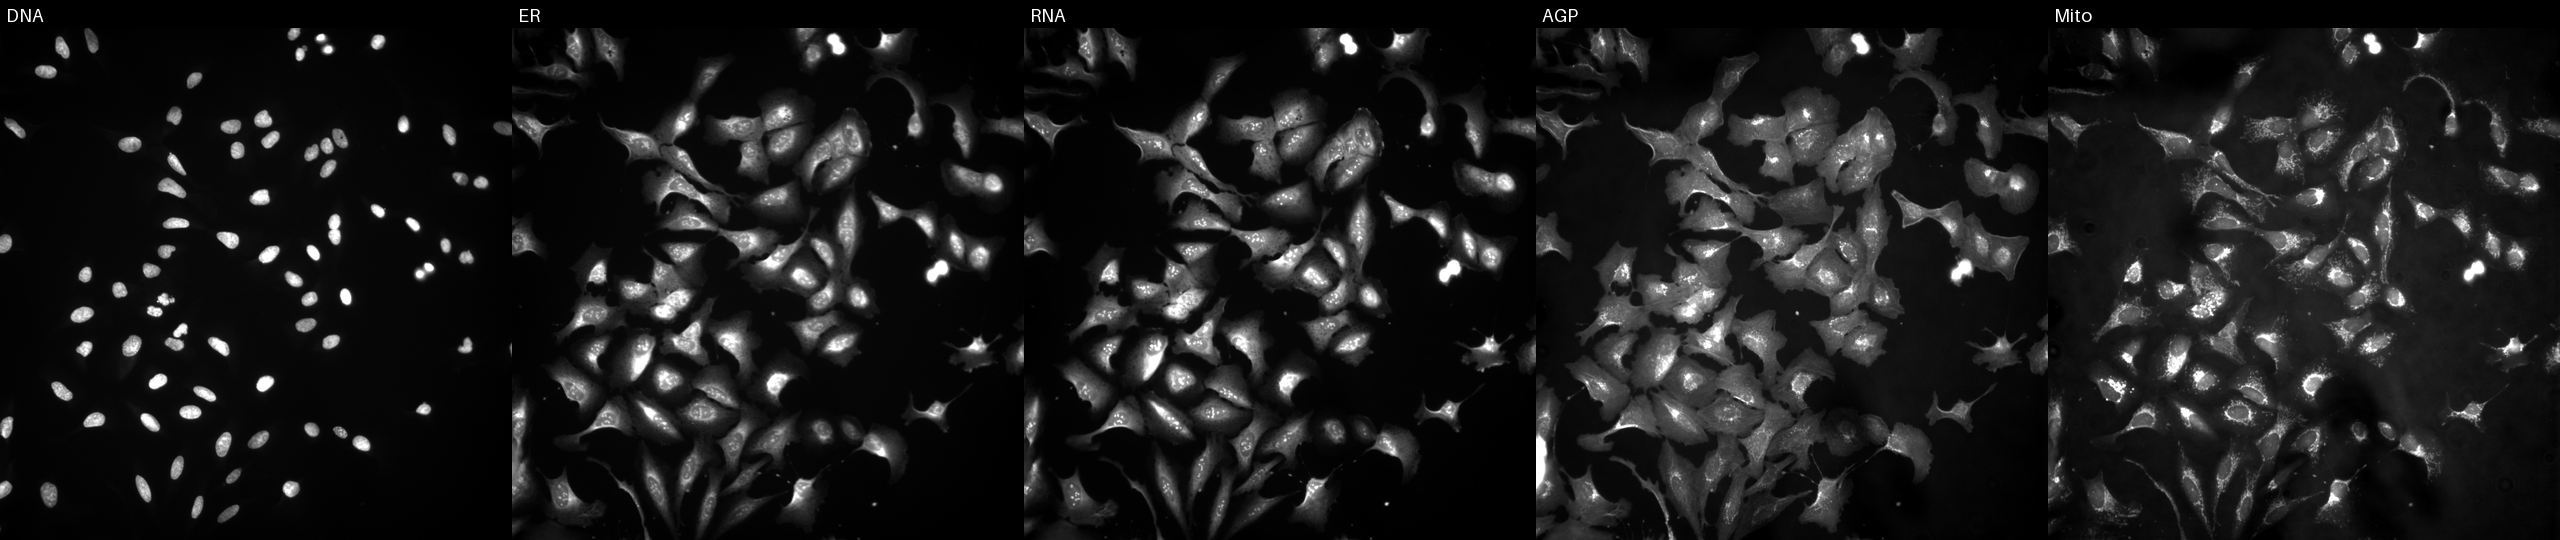
High-content fluorescence microscopy (Cell Painting). Cell line: U2OS. Perturbation: overexpressing SSRP1 via ORF transduction (JUMP id JCP2022_901491). The five panels, left to right, show Hoechst 33342, concanavalin A, SYTO 14, phalloidin and WGA, MitoTracker. Source 4, plate BR00121543, well I18.